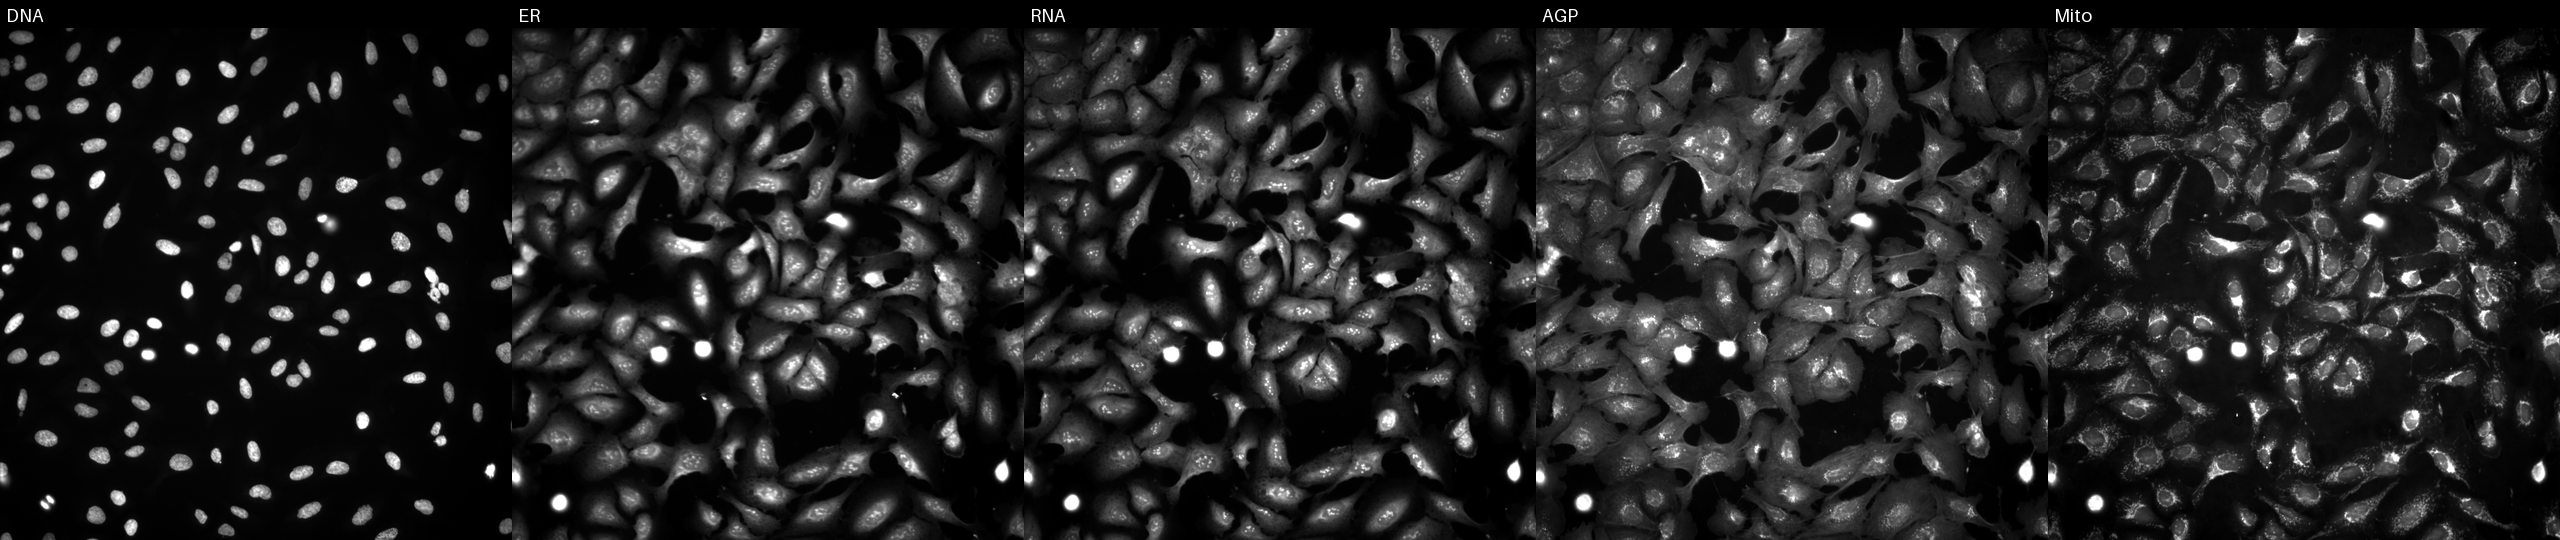
High-content fluorescence microscopy (Cell Painting). Cell line: U2OS. Perturbation: transduced with an ORF construct for TMEM174 (JUMP id JCP2022_904578). Panels show, left to right, DNA (nuclei); ER (endoplasmic reticulum); RNA (nucleoli and cytoplasmic RNA); AGP (actin cytoskeleton, Golgi, and plasma membrane); Mito (mitochondria). Source 4, plate BR00124787, well F02.